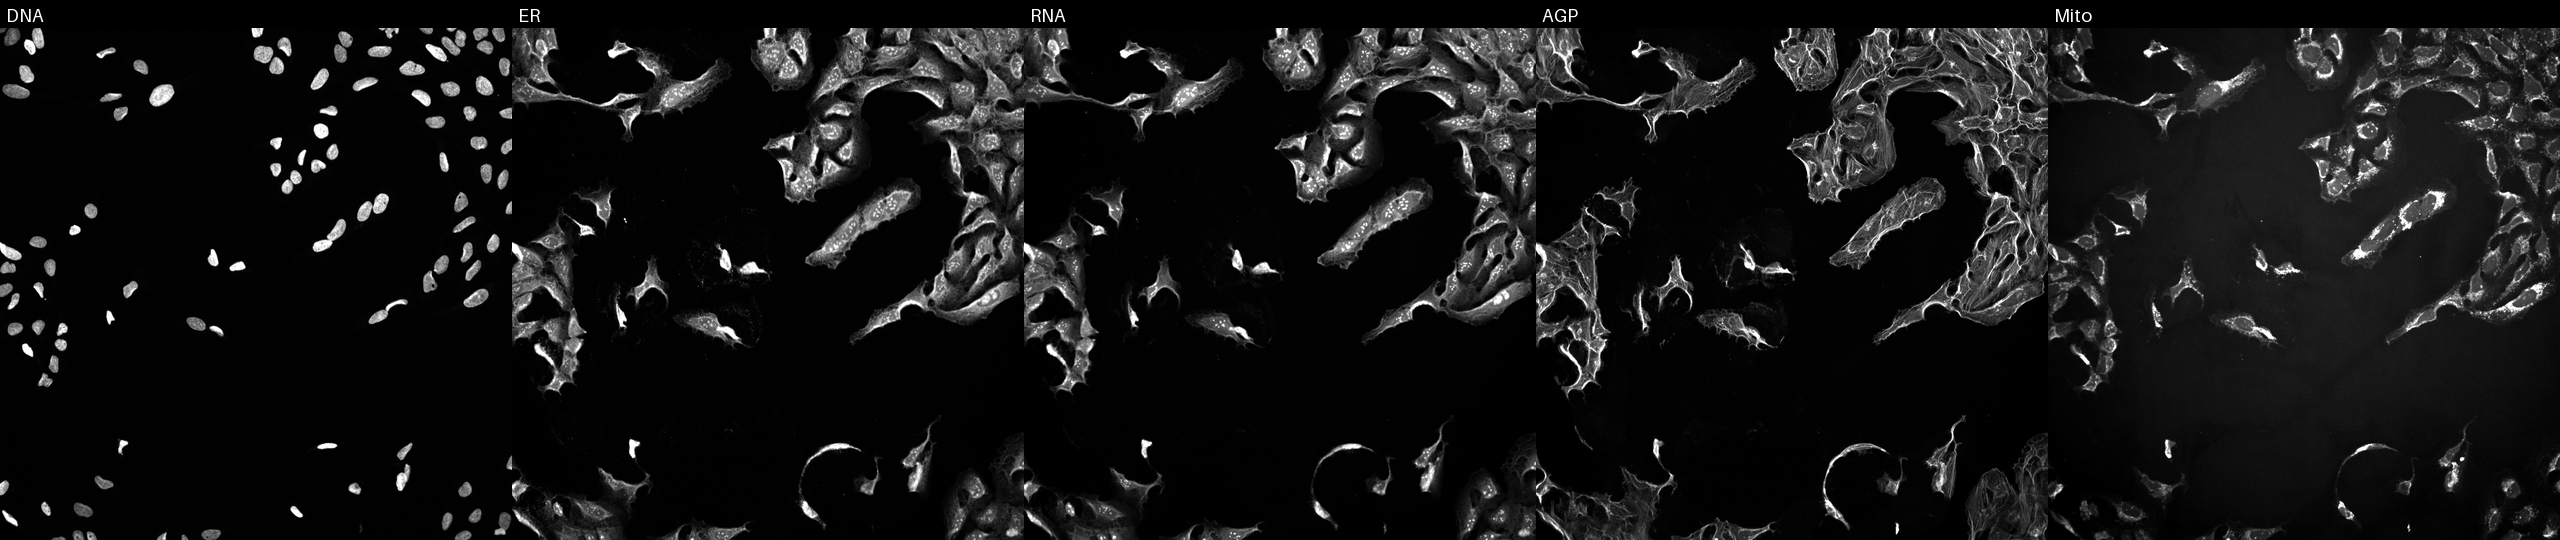
High-content fluorescence microscopy (Cell Painting). Cell line: U2OS. Perturbation: perturbed with a small-molecule compound (InChIKey PMATZTZNYRCHOR-UHFFFAOYSA-N). Panels show, left to right, Hoechst 33342, concanavalin A, SYTO 14, phalloidin and WGA, MitoTracker. Source 10, plate Dest210726-160150, well L04.